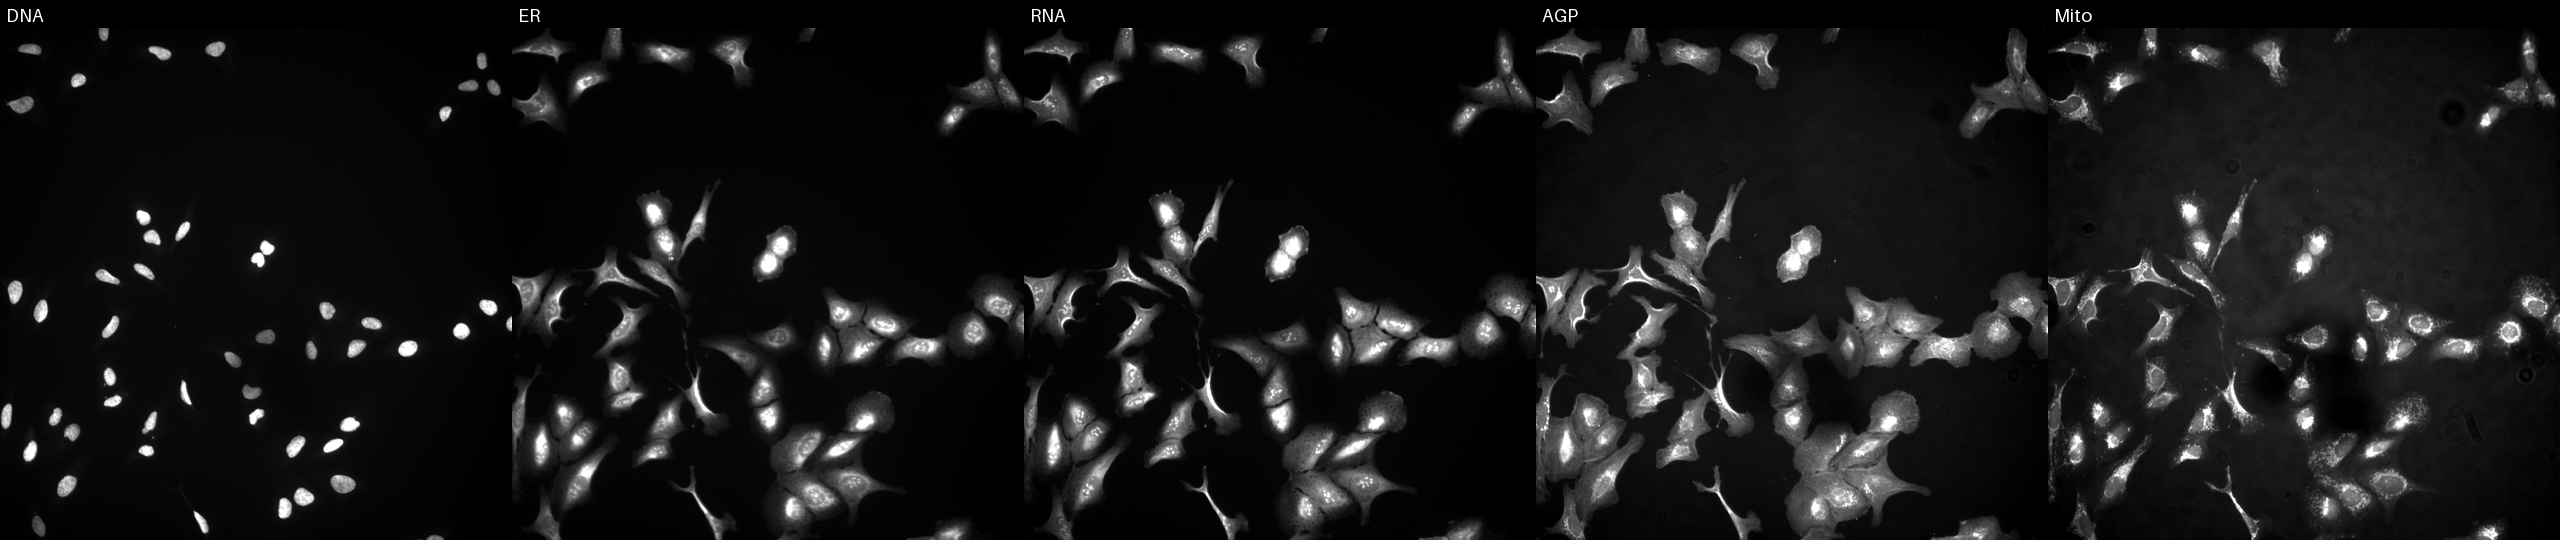
High-content fluorescence microscopy (Cell Painting). Cell line: U2OS. Perturbation: overexpressing PTP4A2 via ORF transduction. Panels show, left to right, Hoechst 33342, concanavalin A, SYTO 14, phalloidin and WGA, MitoTracker.